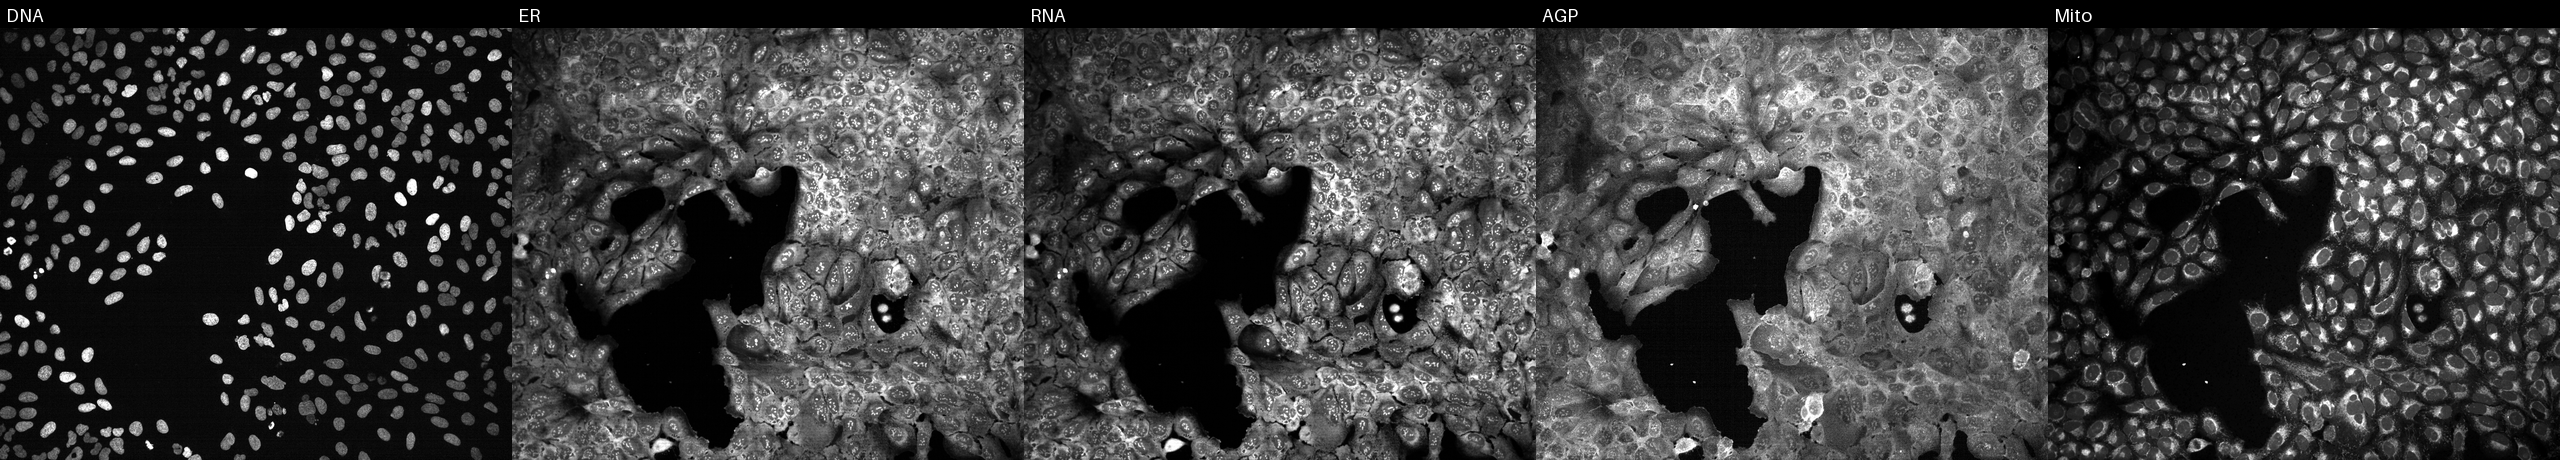
High-content fluorescence microscopy (Cell Painting). Cell line: U2OS. Perturbation: following CRISPR knockout of CLEC2D (JUMP id JCP2022_801383). Channels (left→right): DNA, ER, RNA, AGP, and Mito.